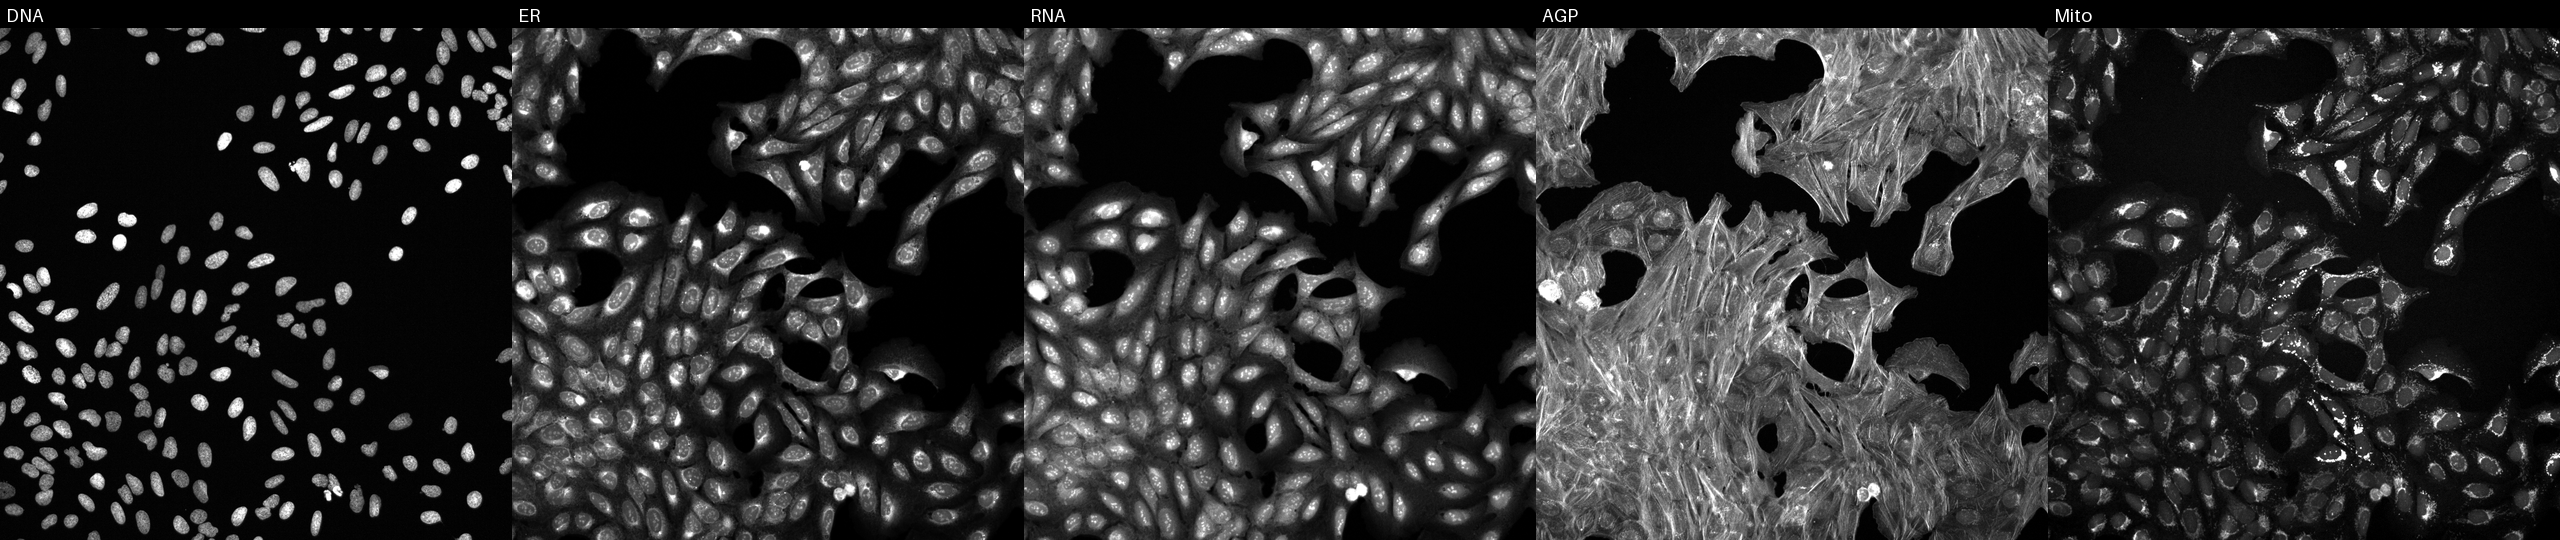
The five panels, left to right, show Hoechst 33342, concanavalin A, SYTO 14, phalloidin and WGA, MitoTracker. U2OS osteosarcoma cells exposed to a small-molecule compound (InChIKey NQDJXKOVJZTUJA-UHFFFAOYSA-N) [SMILES: Cc1ccnc2c1NC(=O)c1cccnc1N2C1CC1] (JUMP id JCP2022_060649). Cell Painting assay, JUMP-CP dataset.